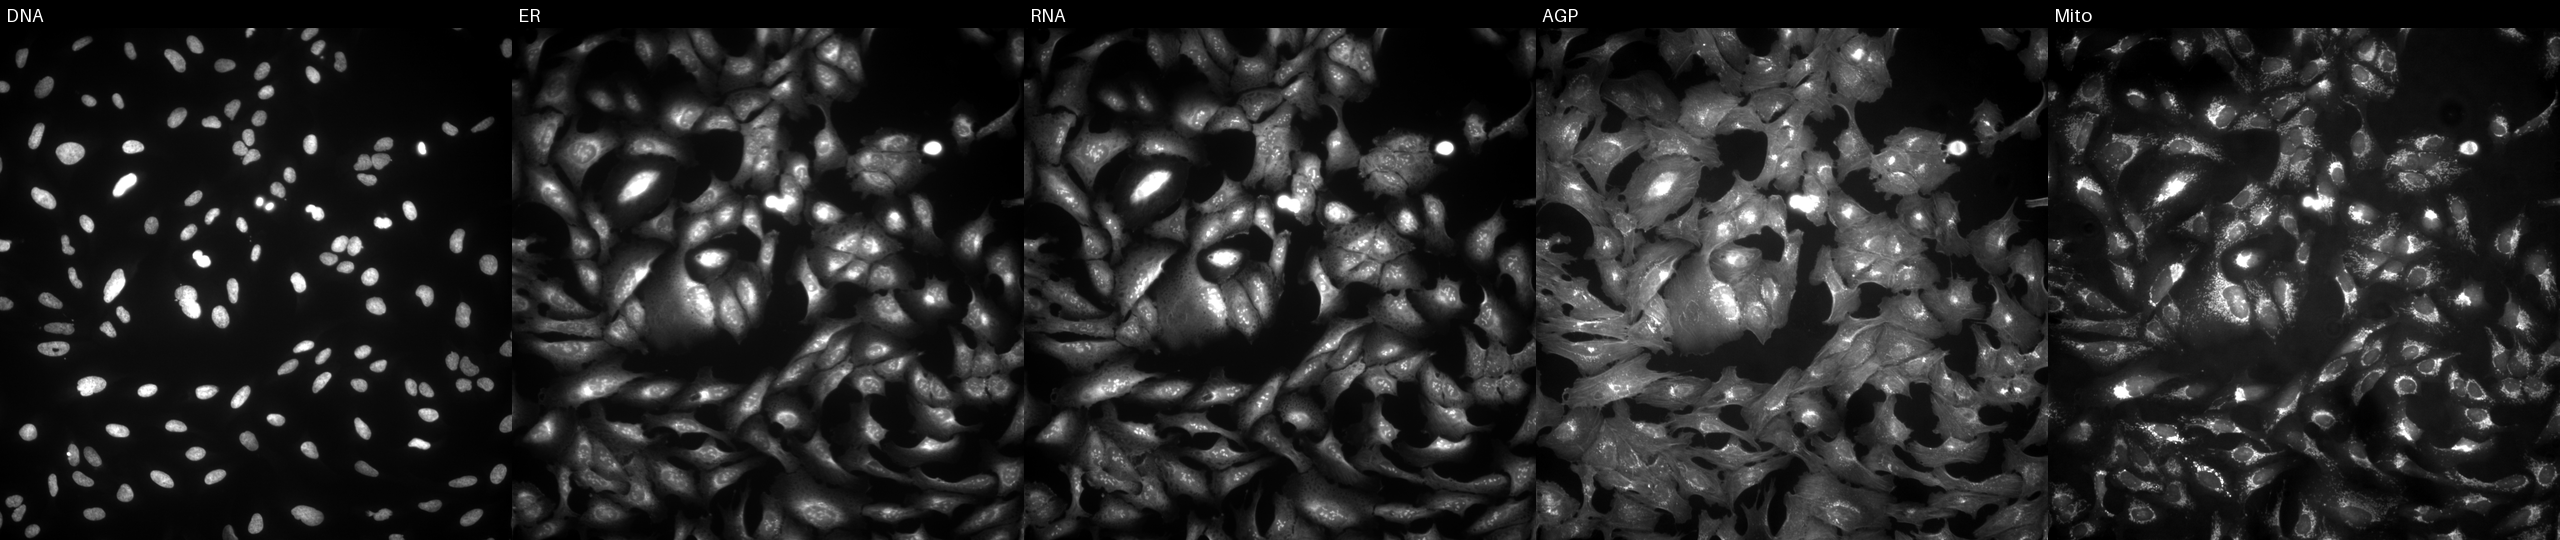
U2OS cells, Cell Painting assay, with CEPT1 overexpressed (ORF) (JUMP id JCP2022_907098). The five panels, left to right, show DNA (nuclei); ER (endoplasmic reticulum); RNA (nucleoli and cytoplasmic RNA); AGP (actin cytoskeleton, Golgi, and plasma membrane); Mito (mitochondria). Each panel is percentile-stretched 16-bit fluorescence. Source 4, plate BR00123506, well B06.